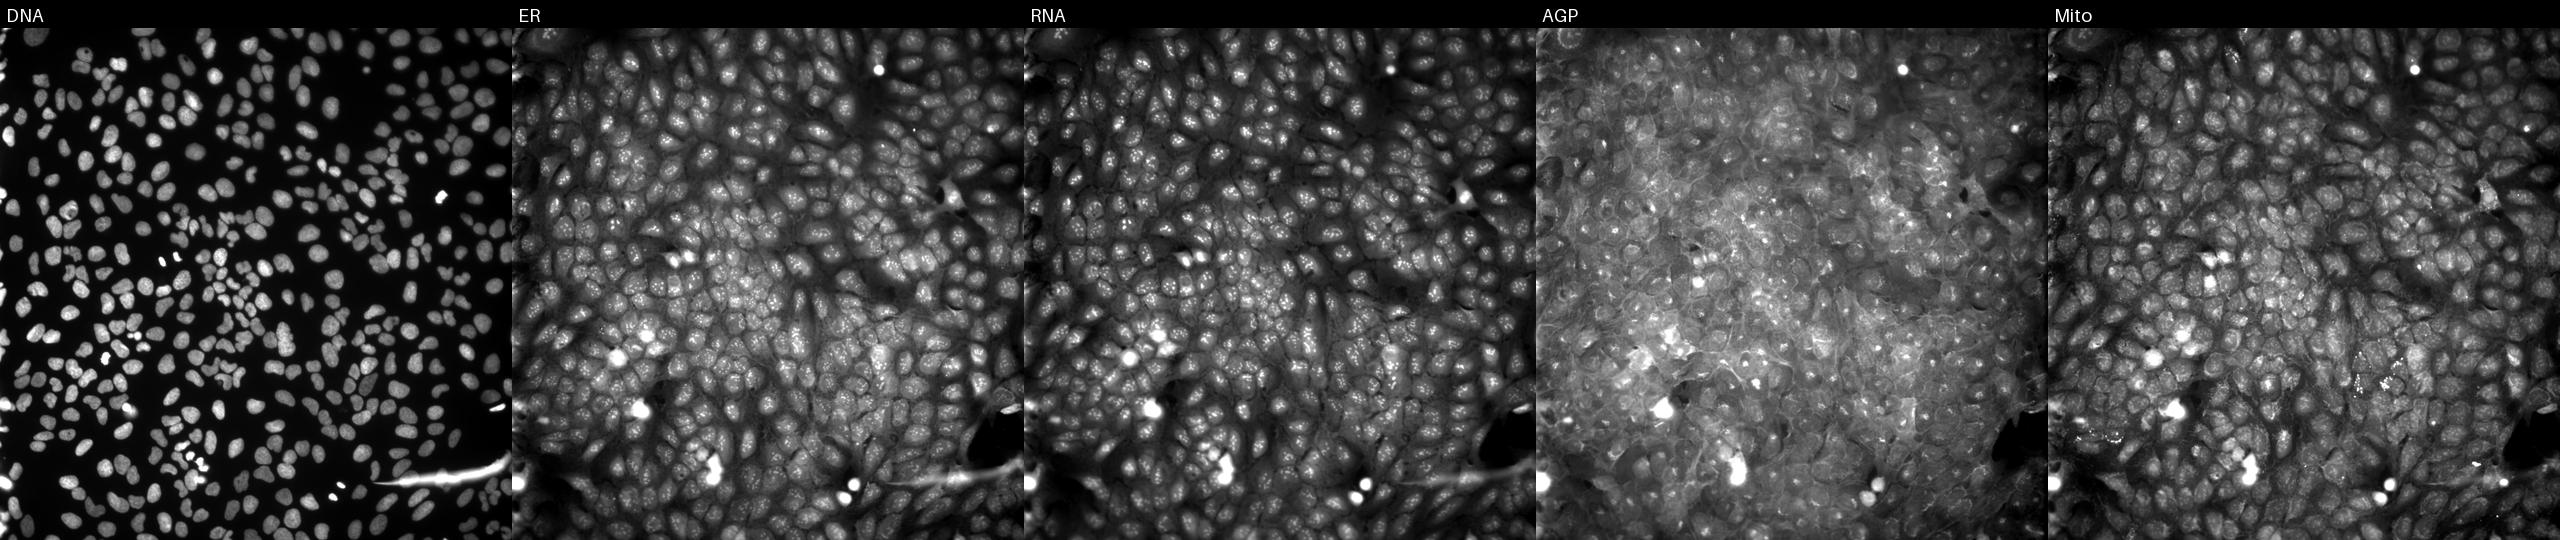
Panels show, left to right, Hoechst 33342, concanavalin A, SYTO 14, phalloidin and WGA, MitoTracker. U2OS osteosarcoma cells treated with a small-molecule compound (InChIKey YRLKKDPHZDHFDQ-UHFFFAOYSA-N) (JUMP id JCP2022_110344). Cell Painting assay, JUMP-CP dataset.